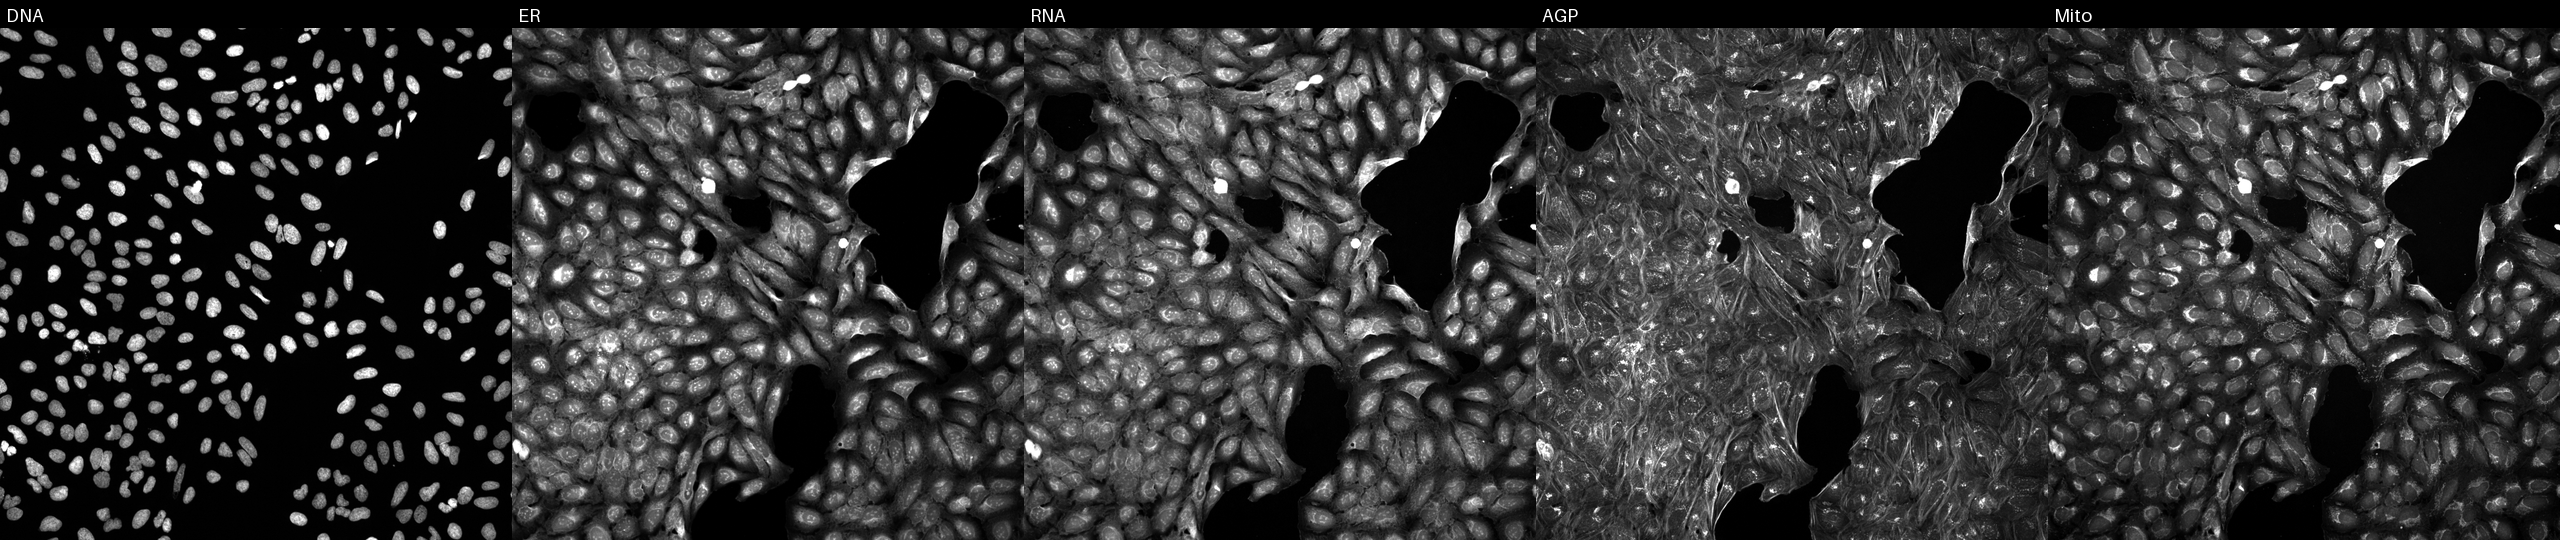
This image strip shows the five Cell Painting channels for a single field of U2OS cells treated with a small-molecule compound [SMILES: CCN1C(=O)CCC2(CNC(=O)CCc3cccc(OC)c3)CCCC12] (JUMP id JCP2022_025519). From left to right: Hoechst 33342, concanavalin A, SYTO 14, phalloidin and WGA, MitoTracker. Source 5, plate APTJUM106, well E07.